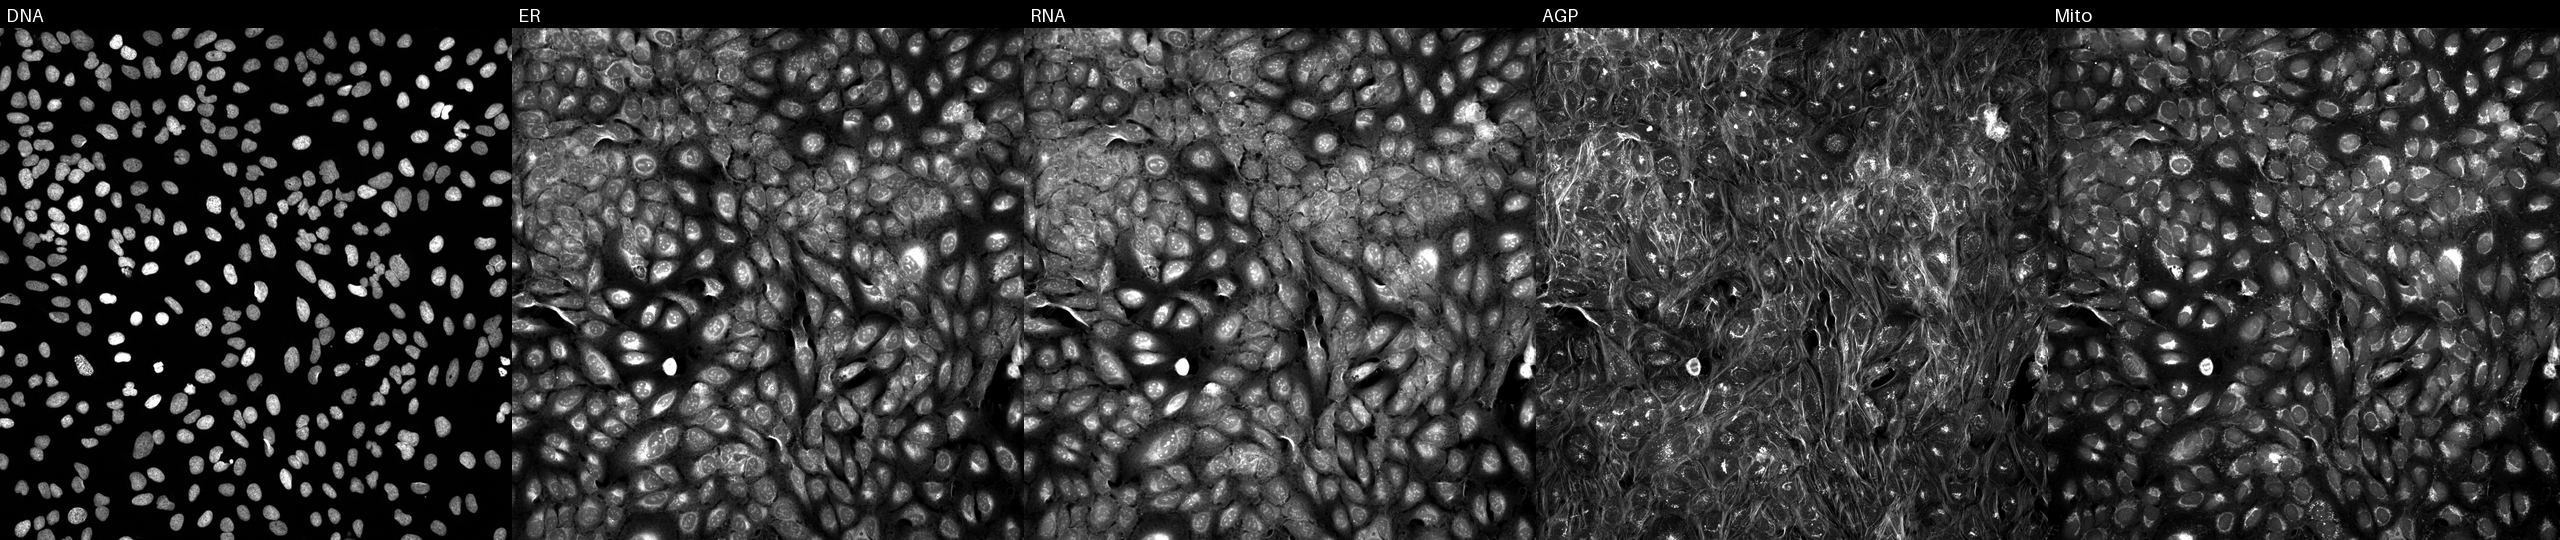
Five-channel Cell Painting image of U2OS cells treated with DMSO vehicle only (negative control) (JUMP id JCP2022_033924). Channels (left→right): DNA, ER, RNA, AGP, and Mito.